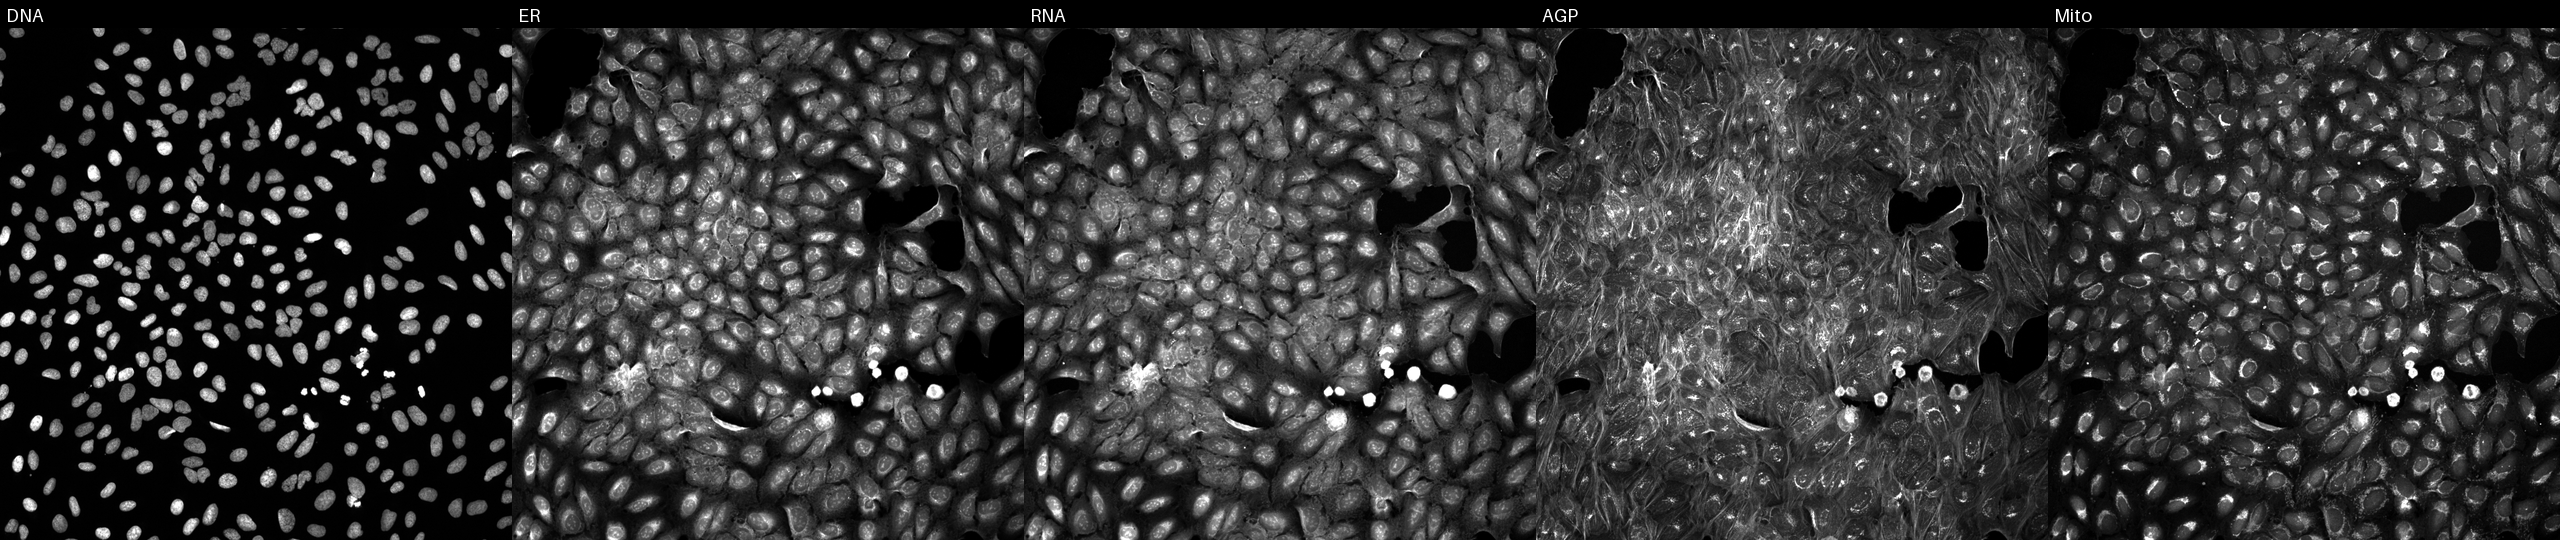
U2OS cells, Cell Painting assay, exposed to DMSO alone as a negative control. The five panels, left to right, show DNA, ER, RNA, AGP, and Mito. Each panel is percentile-stretched 16-bit fluorescence.